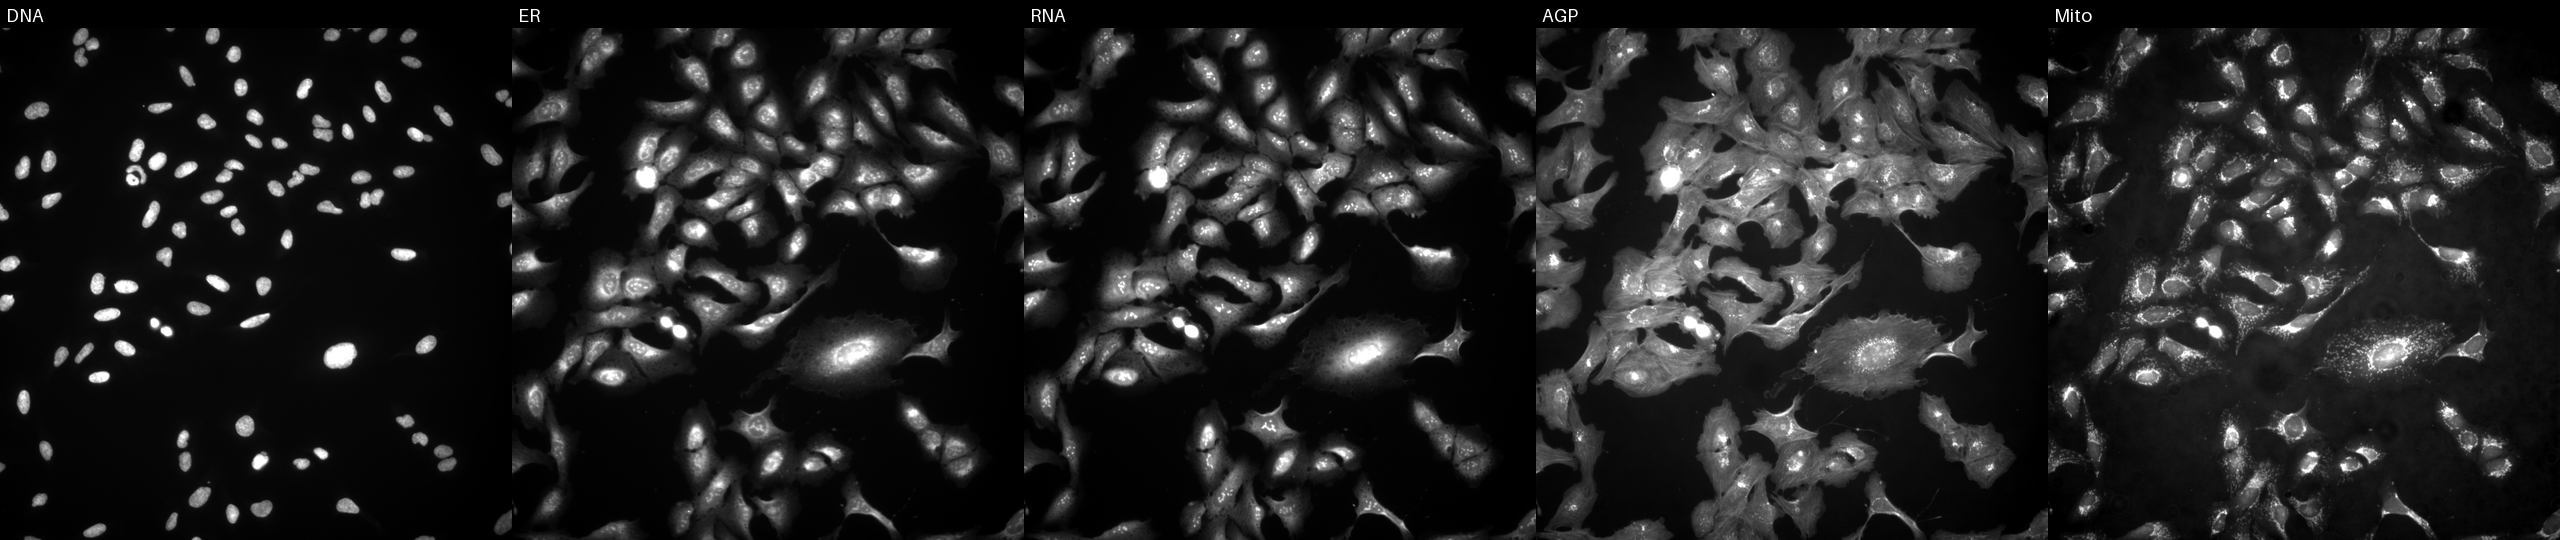
Five-channel Cell Painting image of U2OS cells transduced with an ORF construct for EIF4EBP1. Panels show, left to right, DNA (nuclei); ER (endoplasmic reticulum); RNA (nucleoli and cytoplasmic RNA); AGP (actin cytoskeleton, Golgi, and plasma membrane); Mito (mitochondria). Source 4, plate BR00123509, well N13.